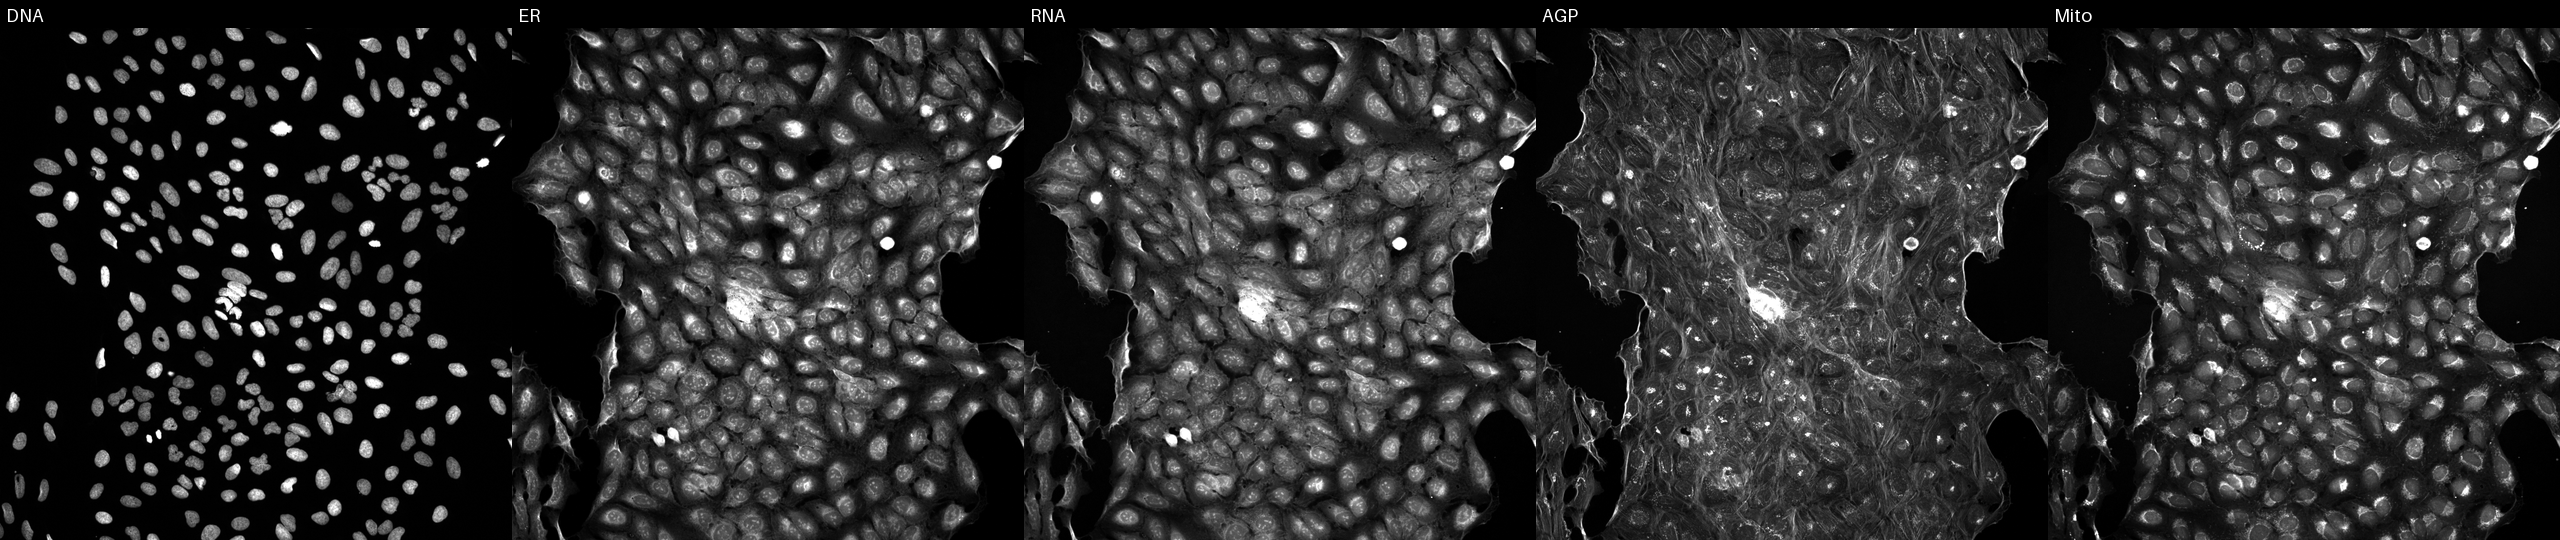
High-content fluorescence microscopy (Cell Painting). Cell line: U2OS. Perturbation: treated with a small-molecule compound (InChIKey VGZSUPCWNCWDAN-UHFFFAOYSA-N). From left to right: DNA (nuclei); ER (endoplasmic reticulum); RNA (nucleoli and cytoplasmic RNA); AGP (actin cytoskeleton, Golgi, and plasma membrane); Mito (mitochondria). Source 5, plate ACPJUM032, well M08.